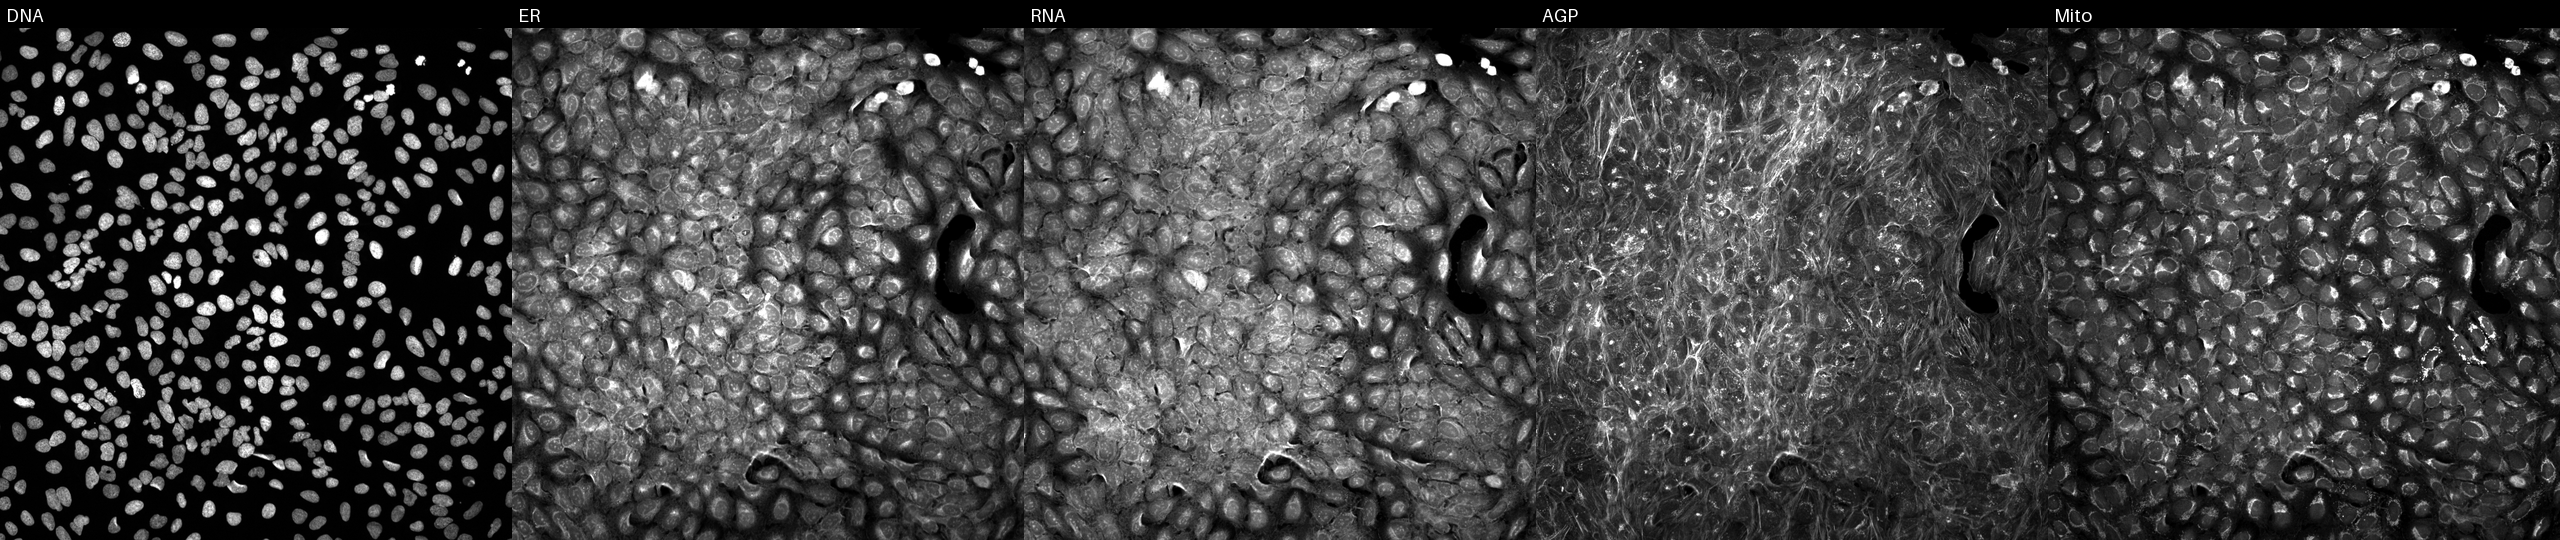
U2OS cells, Cell Painting assay, treated with a small-molecule compound (InChIKey VCKUSRYTPJJLNI-UHFFFAOYSA-N) (JUMP id JCP2022_093047). Channels (left→right): DNA (nuclei); ER (endoplasmic reticulum); RNA (nucleoli and cytoplasmic RNA); AGP (actin cytoskeleton, Golgi, and plasma membrane); Mito (mitochondria). Each panel is percentile-stretched 16-bit fluorescence.